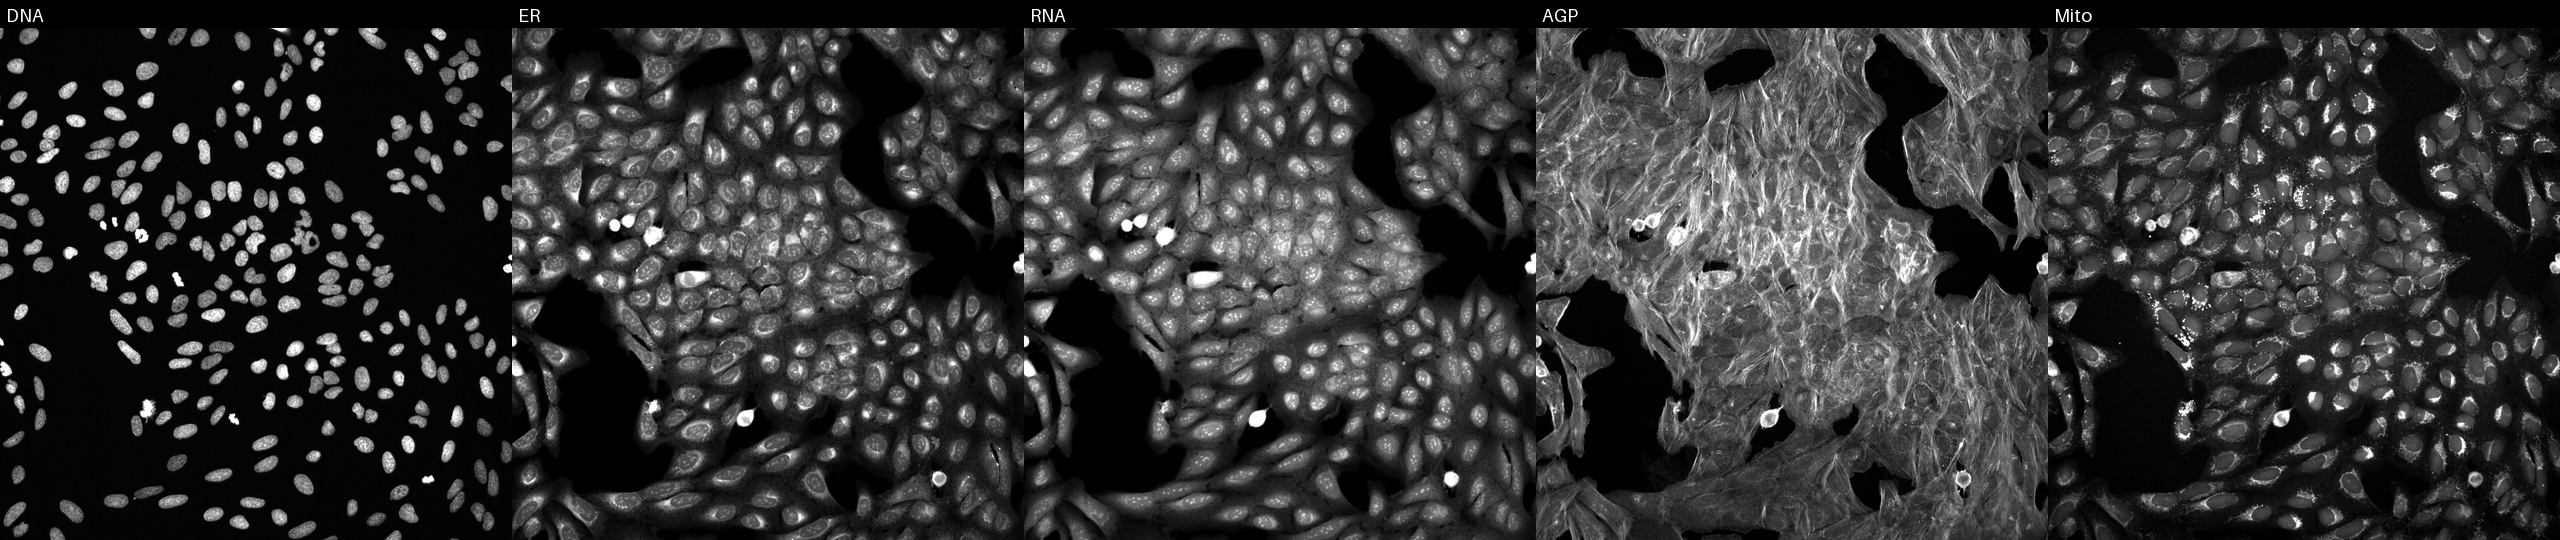
From left to right: Hoechst 33342, concanavalin A, SYTO 14, phalloidin and WGA, MitoTracker. U2OS osteosarcoma cells treated with a small-molecule compound (JUMP id JCP2022_028645). Cell Painting assay, JUMP-CP dataset.